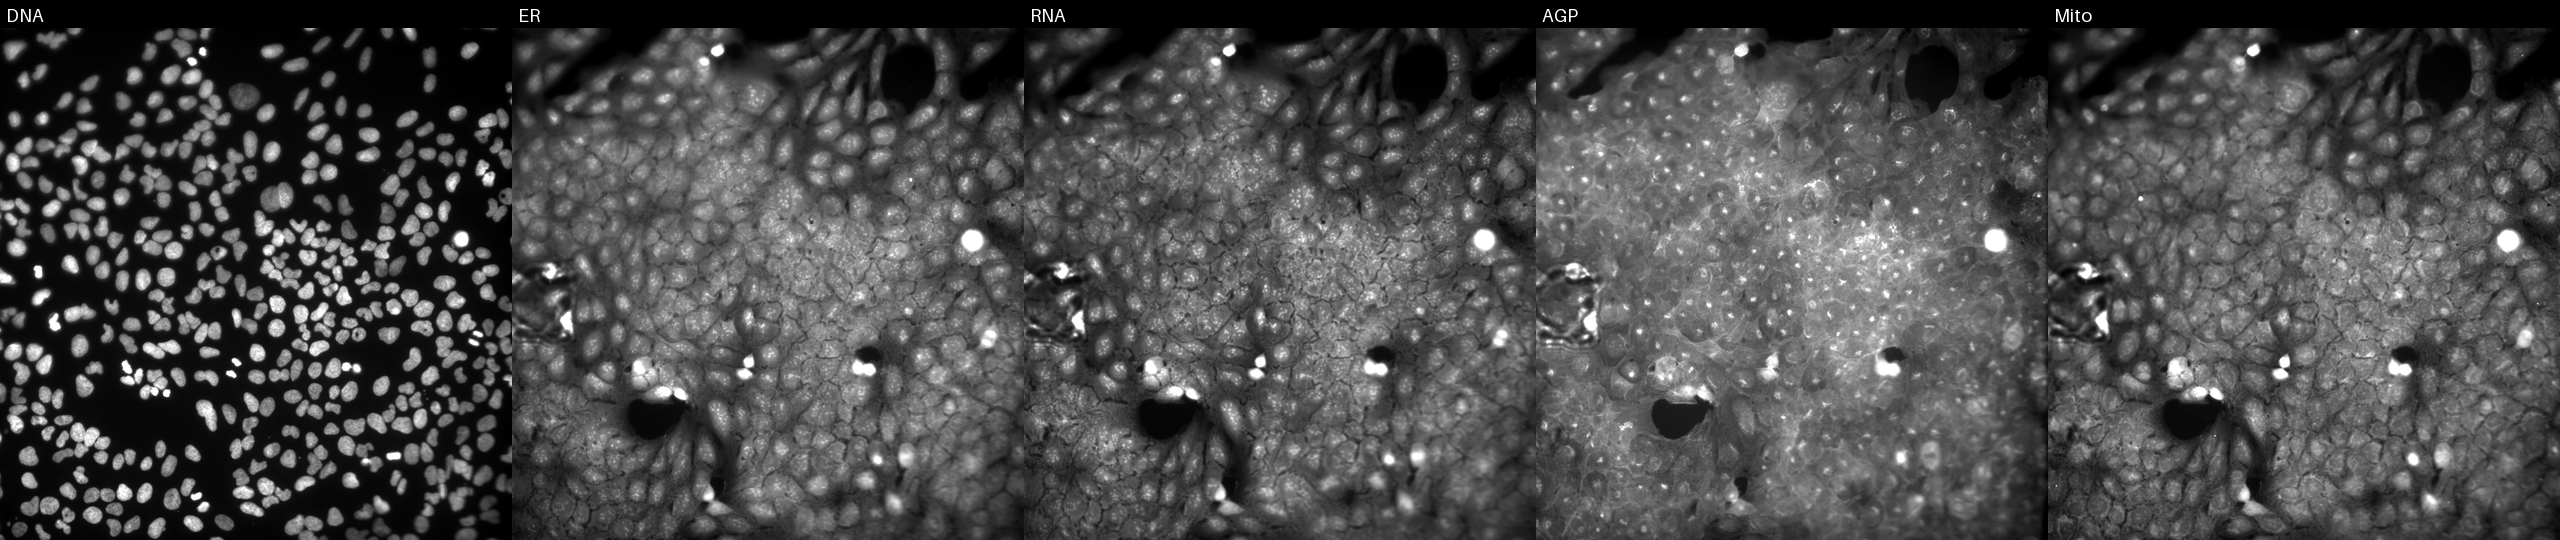
JUMP Cell Painting — COMPOUND plate. U2OS cells treated with a small-molecule compound (InChIKey WIQWGPWVFUDJAP-UHFFFAOYSA-N) (JUMP id JCP2022_099017). The five panels, left to right, show DNA (nuclei); ER (endoplasmic reticulum); RNA (nucleoli and cytoplasmic RNA); AGP (actin cytoskeleton, Golgi, and plasma membrane); Mito (mitochondria). Source 9, plate GR00003381, well AD43.